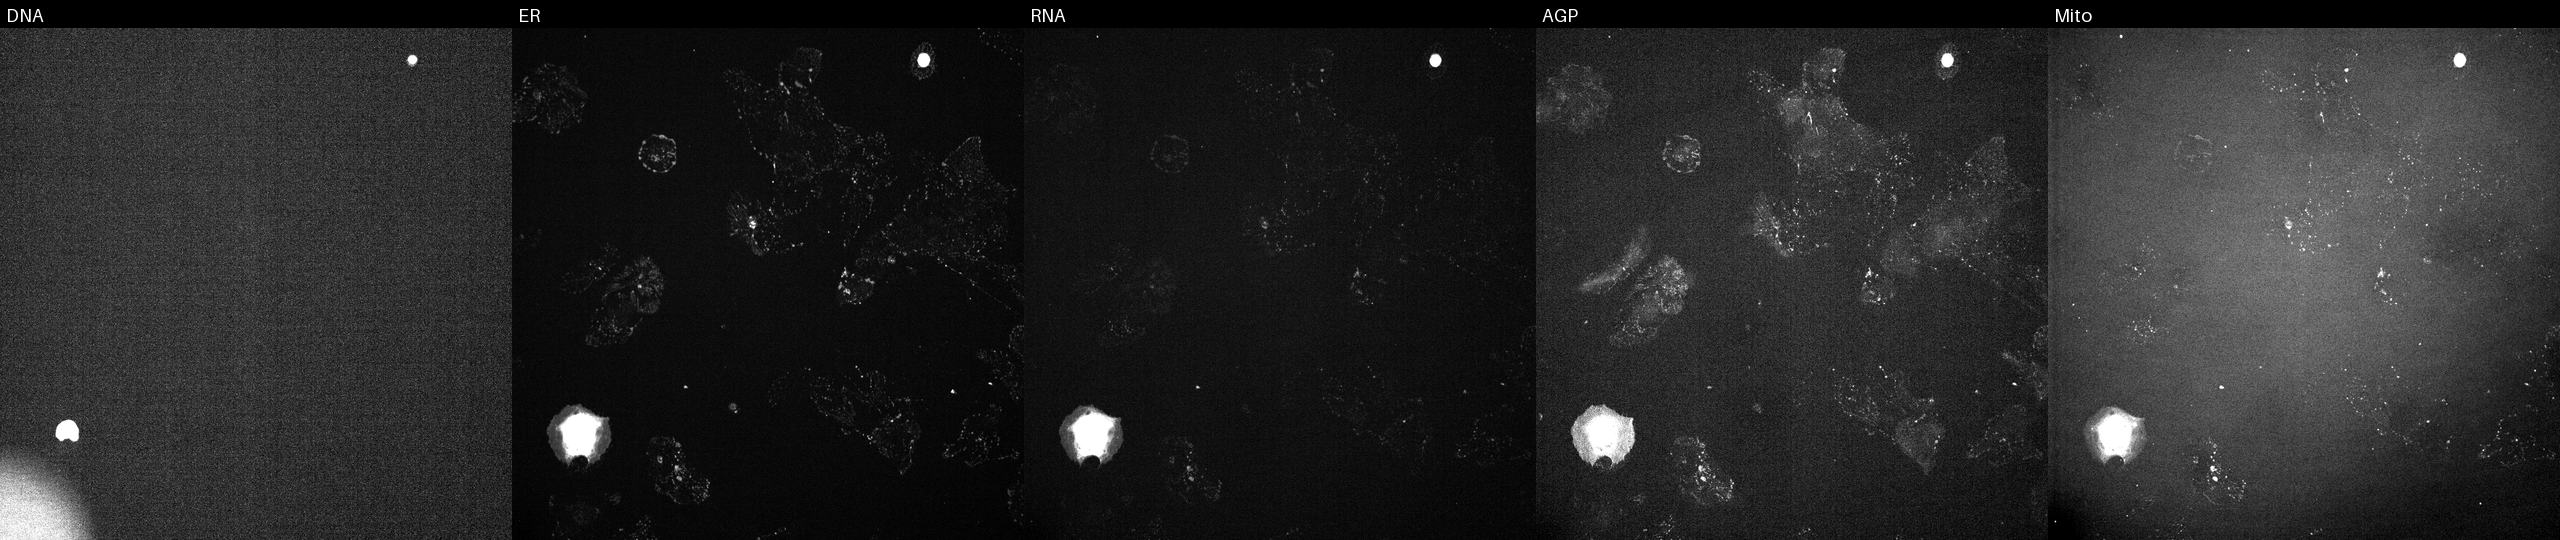
High-content fluorescence microscopy (Cell Painting). Cell line: U2OS. Perturbation: treated with a small-molecule compound (InChIKey DUKQPWDVIZDABV-UHFFFAOYSA-N) [SMILES: O=C1C(=NCCN2CCOCC2)C(Cl)C(=O)c2cccnc21] (JUMP id JCP2022_018280). Channels (left→right): DNA (nuclei); ER (endoplasmic reticulum); RNA (nucleoli and cytoplasmic RNA); AGP (actin cytoskeleton, Golgi, and plasma membrane); Mito (mitochondria).